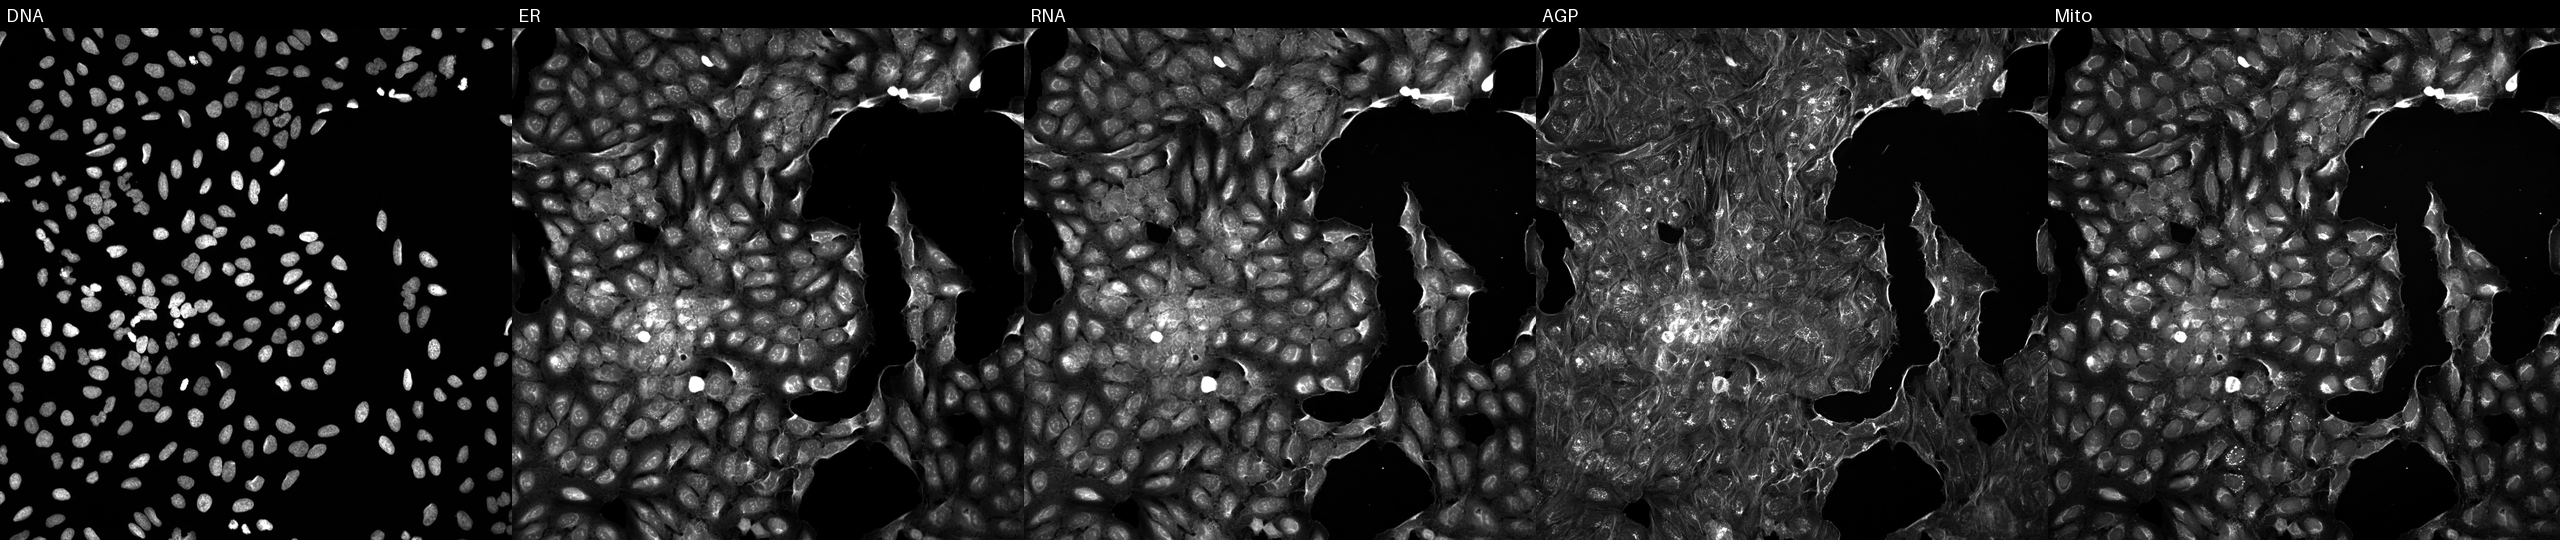
From left to right: DNA, ER, RNA, AGP, and Mito. U2OS osteosarcoma cells treated with a small-molecule compound (InChIKey SLMRGLDHIMCGDU-UHFFFAOYSA-N) (JUMP id JCP2022_084016). Cell Painting assay, JUMP-CP dataset.